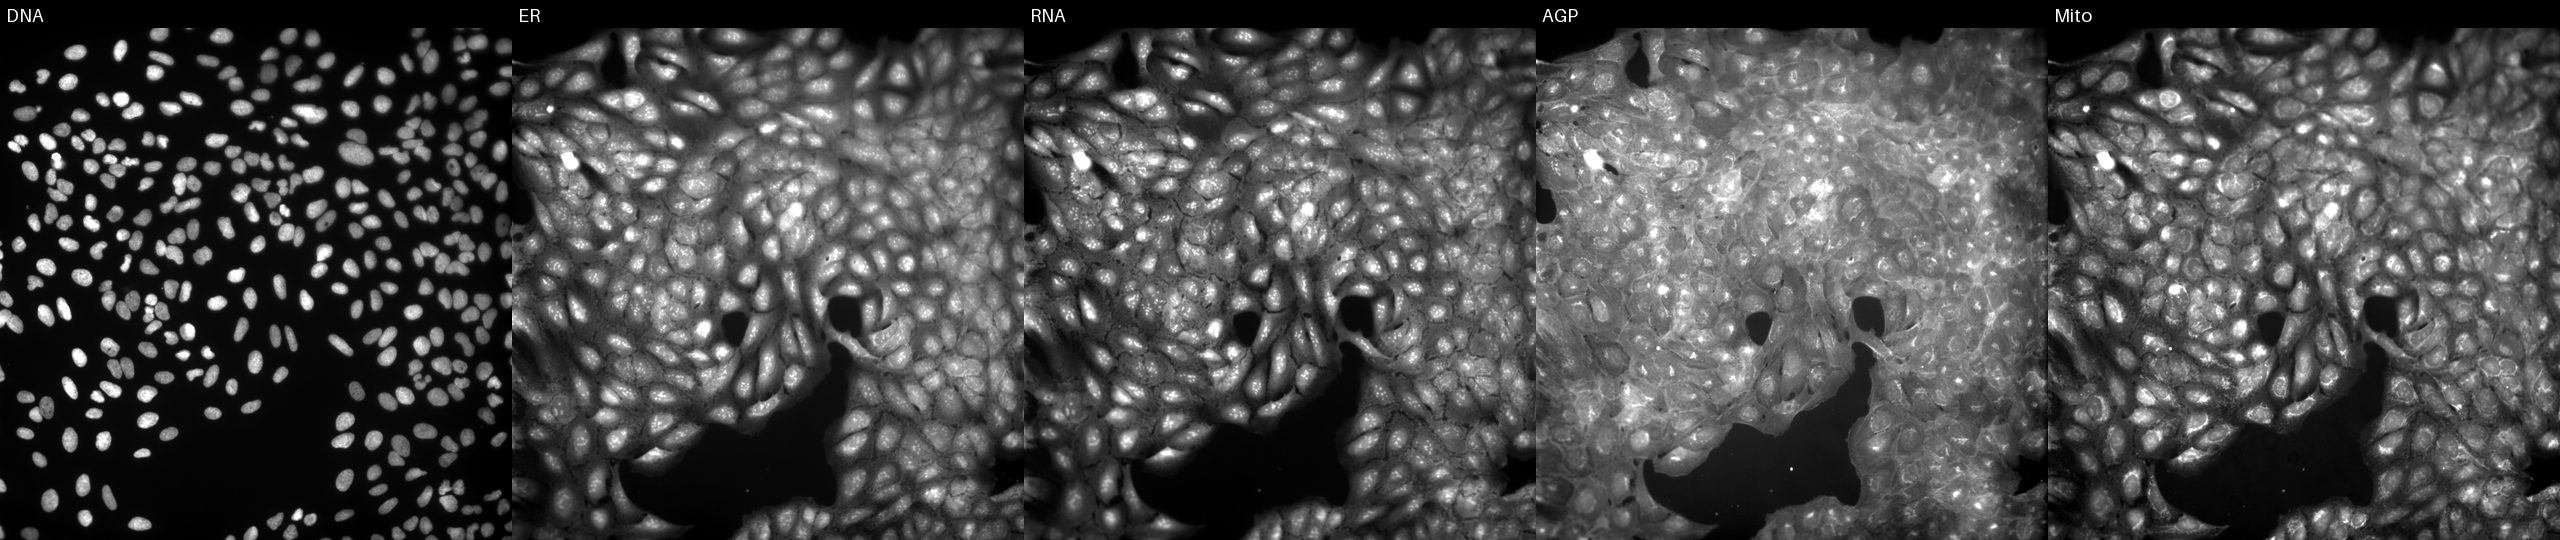
U2OS cells, Cell Painting assay, exposed to a small-molecule compound (InChIKey ASMUJXNKLWUFRB-UHFFFAOYSA-N) (JUMP id JCP2022_003548). From left to right: Hoechst 33342, concanavalin A, SYTO 14, phalloidin and WGA, MitoTracker. Each panel is percentile-stretched 16-bit fluorescence.